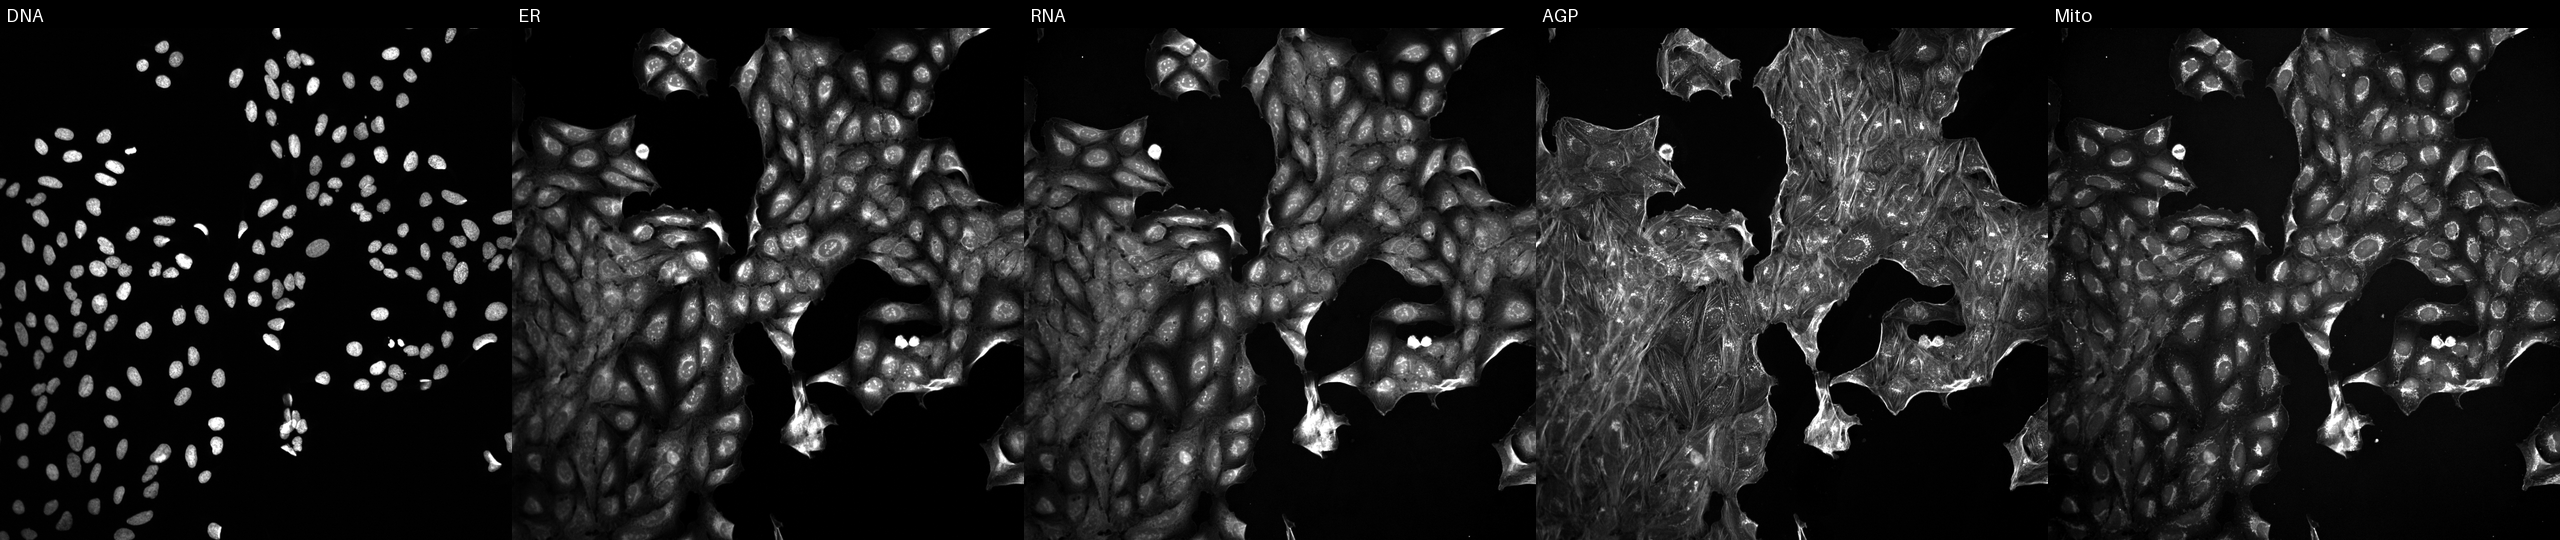
JUMP Cell Painting — TARGET2 plate. U2OS cells treated with quinidine (positive-control compound). The five panels, left to right, show Hoechst 33342, concanavalin A, SYTO 14, phalloidin and WGA, MitoTracker.